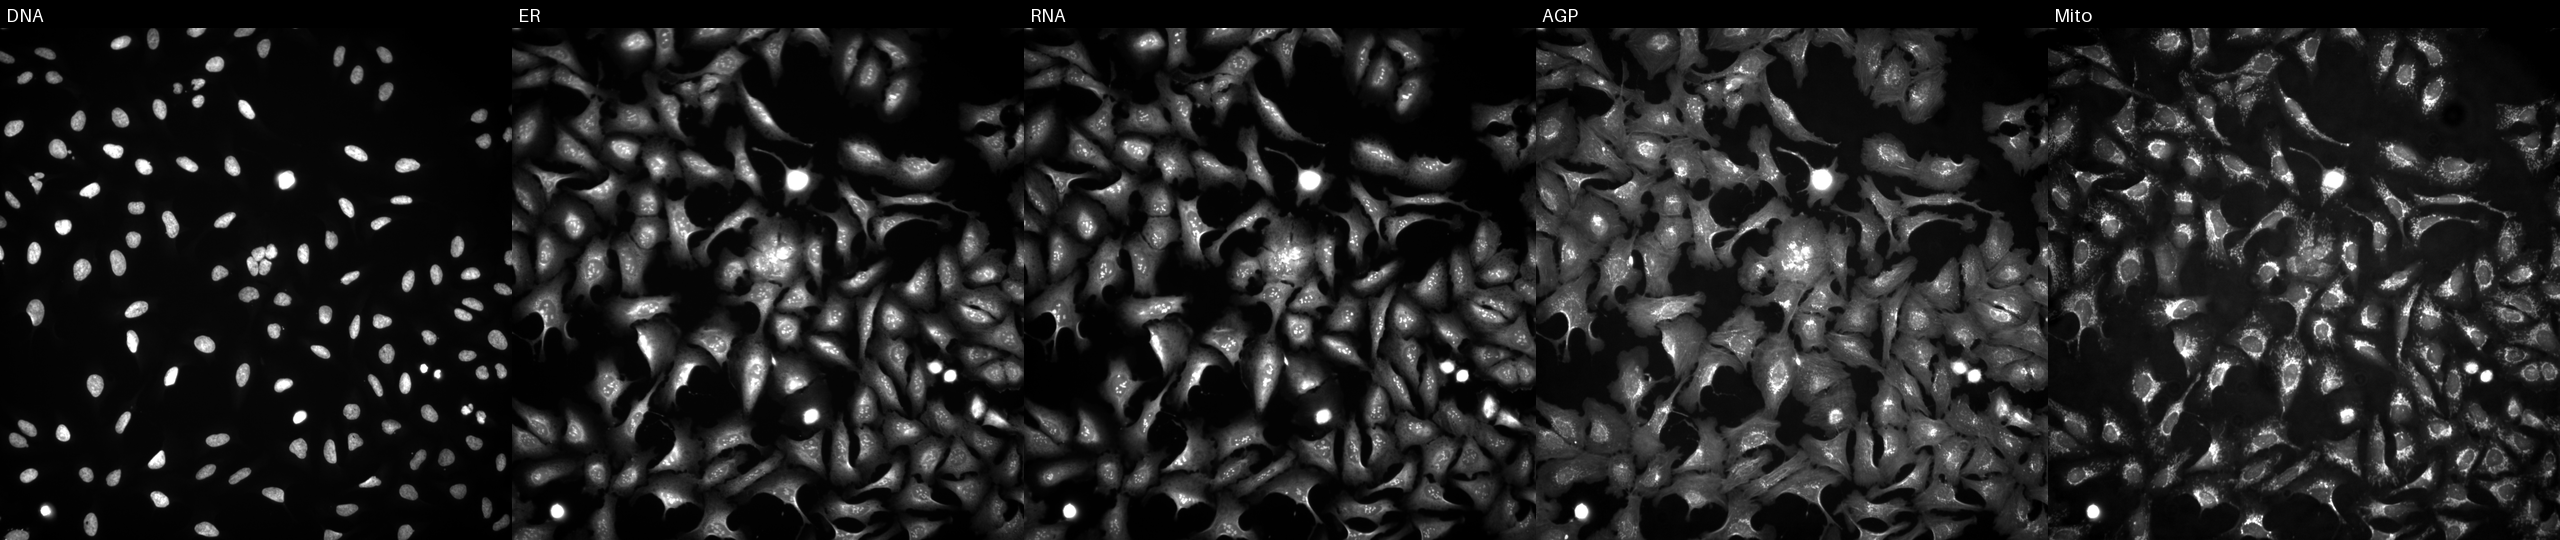
From left to right: DNA (nuclei); ER (endoplasmic reticulum); RNA (nucleoli and cytoplasmic RNA); AGP (actin cytoskeleton, Golgi, and plasma membrane); Mito (mitochondria). U2OS osteosarcoma cells transduced with an ORF construct for GNAS (JUMP id JCP2022_900614). Cell Painting assay, JUMP-CP dataset. Source 4, plate BR00124787, well C07.